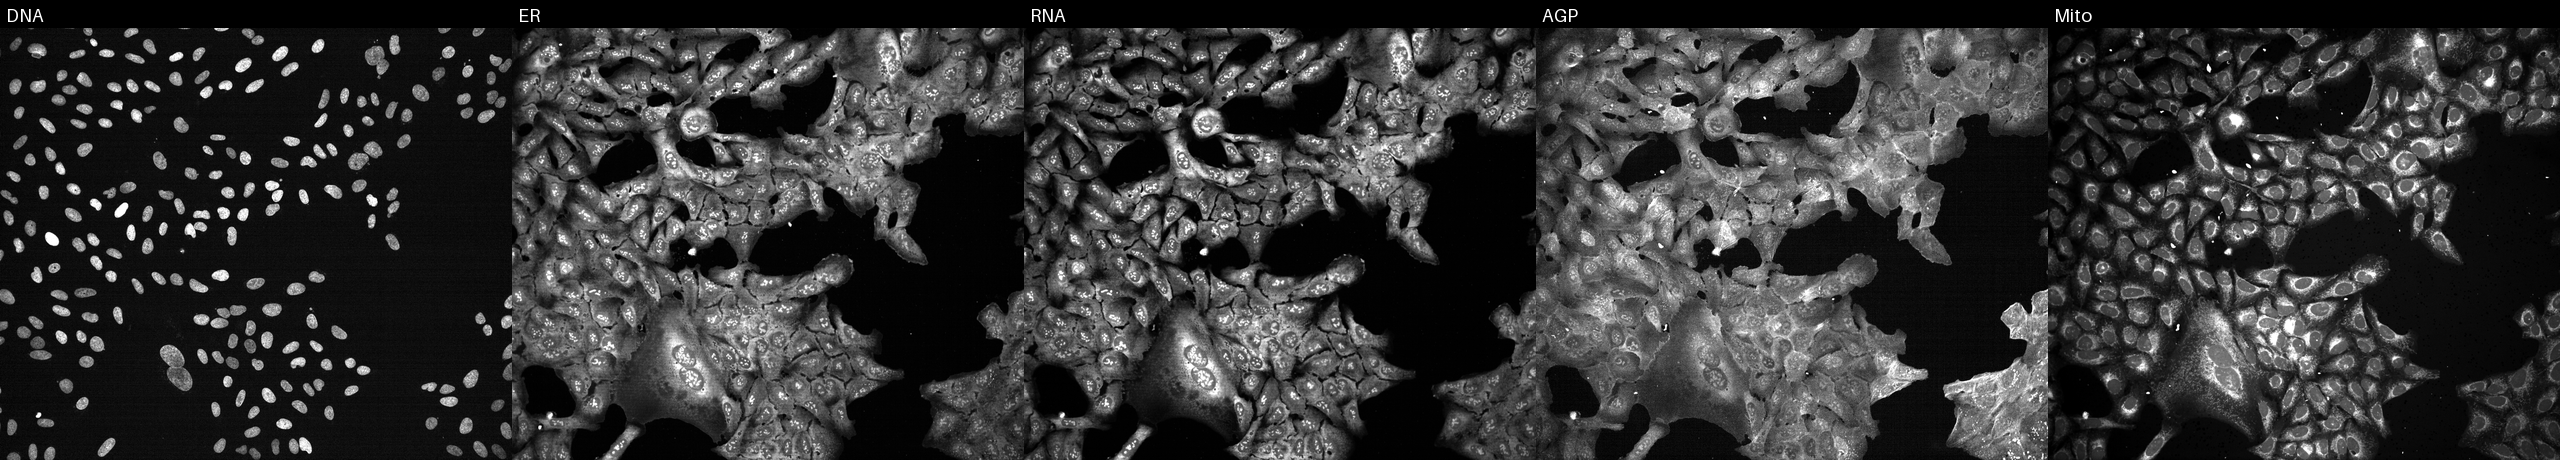
From left to right: DNA (nuclei); ER (endoplasmic reticulum); RNA (nucleoli and cytoplasmic RNA); AGP (actin cytoskeleton, Golgi, and plasma membrane); Mito (mitochondria). U2OS osteosarcoma cells following CRISPR knockout of PHYHD1. Cell Painting assay, JUMP-CP dataset. Source 13, plate CP-CC9-R2-01, well I18.